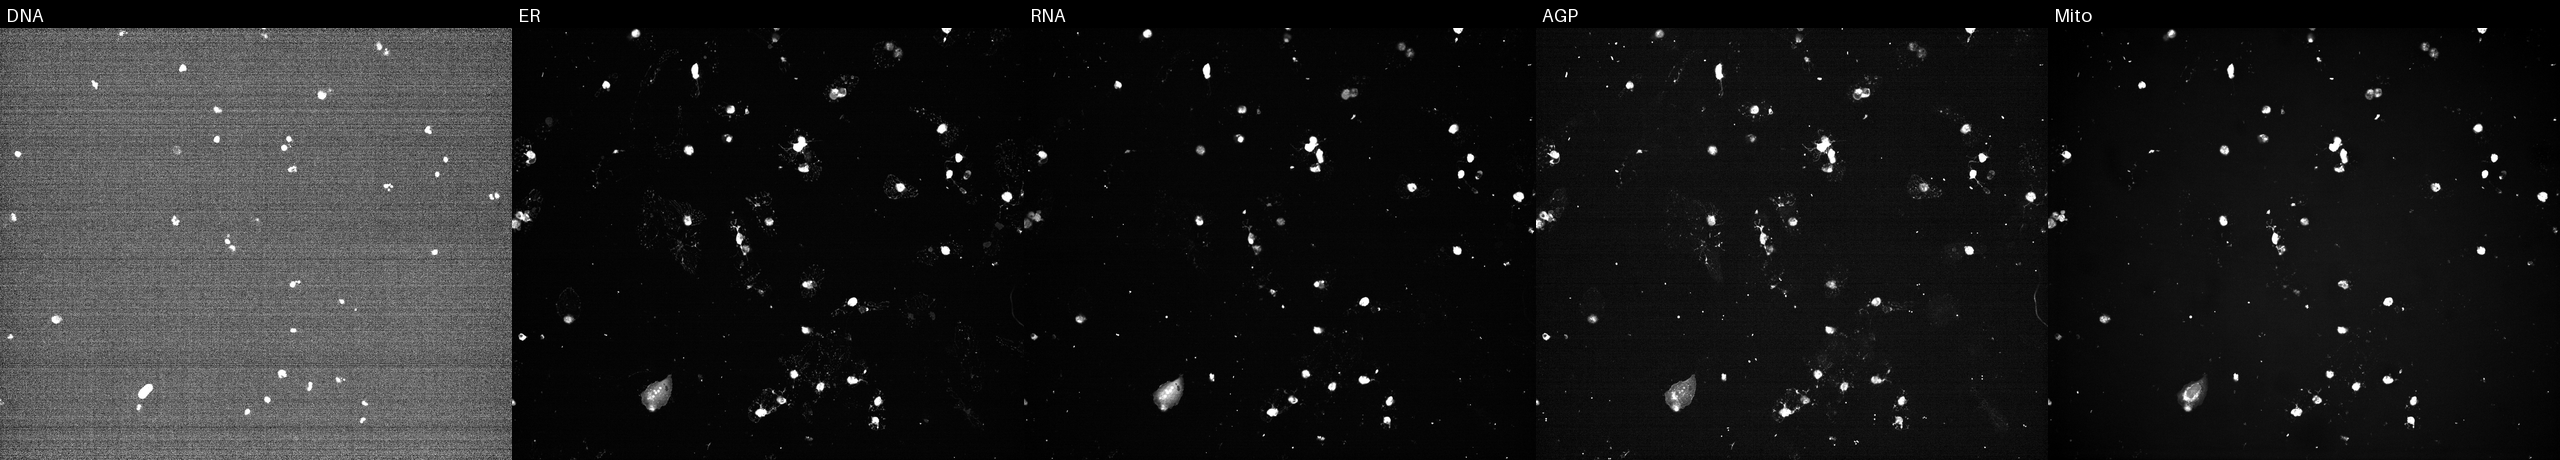
Channels (left→right): DNA, ER, RNA, AGP, and Mito. U2OS osteosarcoma cells perturbed with a small-molecule compound (InChIKey RXWNCPJZOCPEPQ-UHFFFAOYSA-N) [SMILES: COc1ccc(CC(N)C(=O)NC2C(CO)OC(n3cnc4c(N(C)C)ncnc43)C2O)cc1]. Cell Painting assay, JUMP-CP dataset.